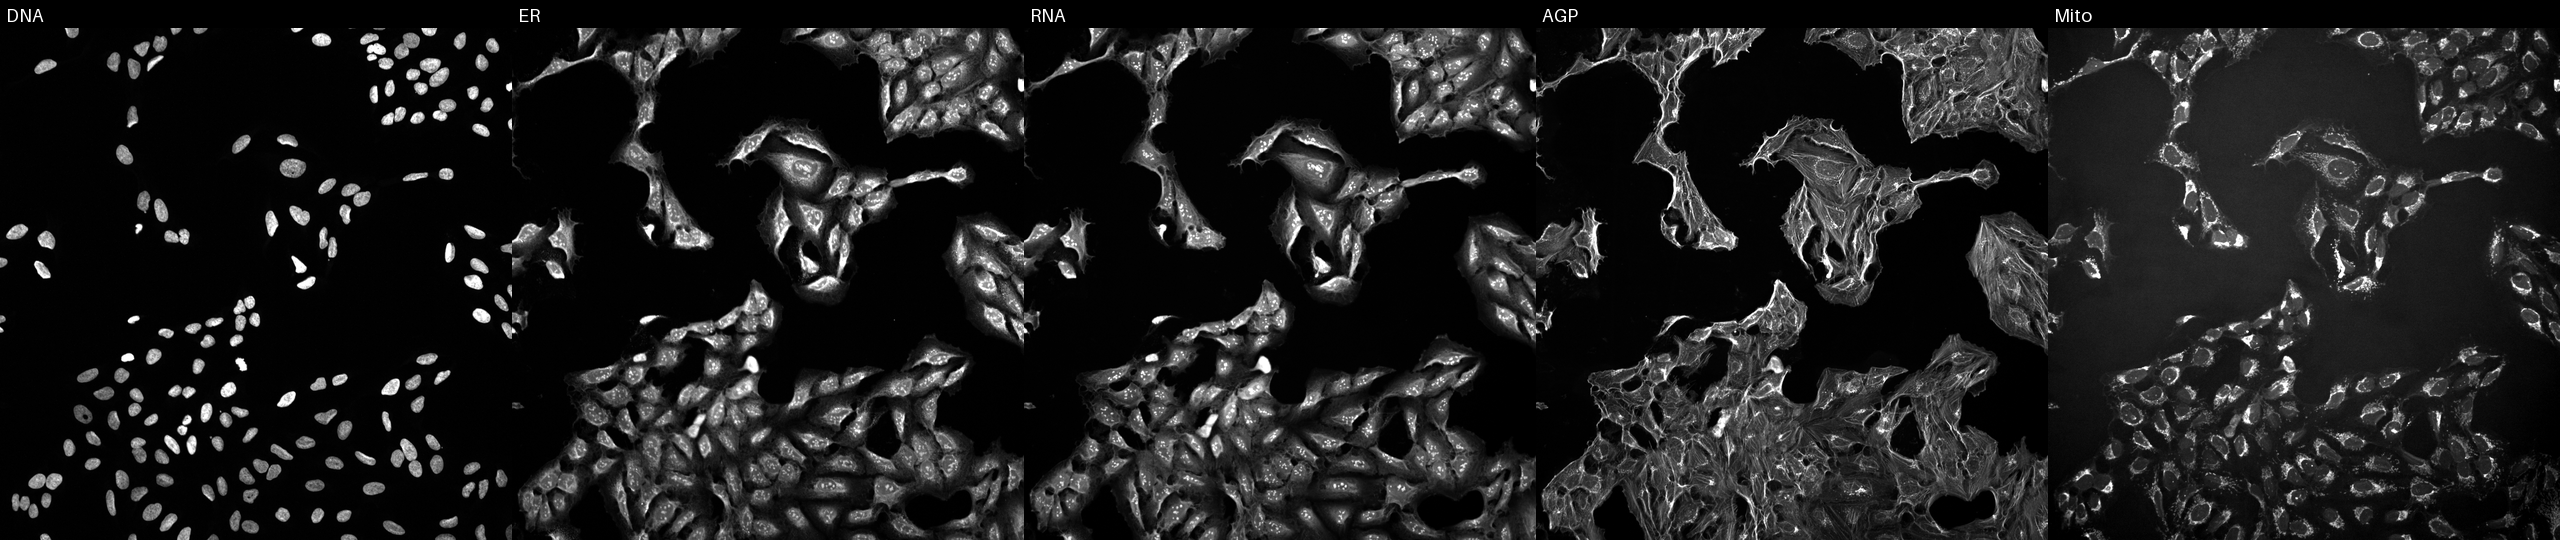
Five-channel Cell Painting image of U2OS cells perturbed with a small-molecule compound. From left to right: DNA, ER, RNA, AGP, and Mito. Source 10, plate Dest210726-160150, well A17.